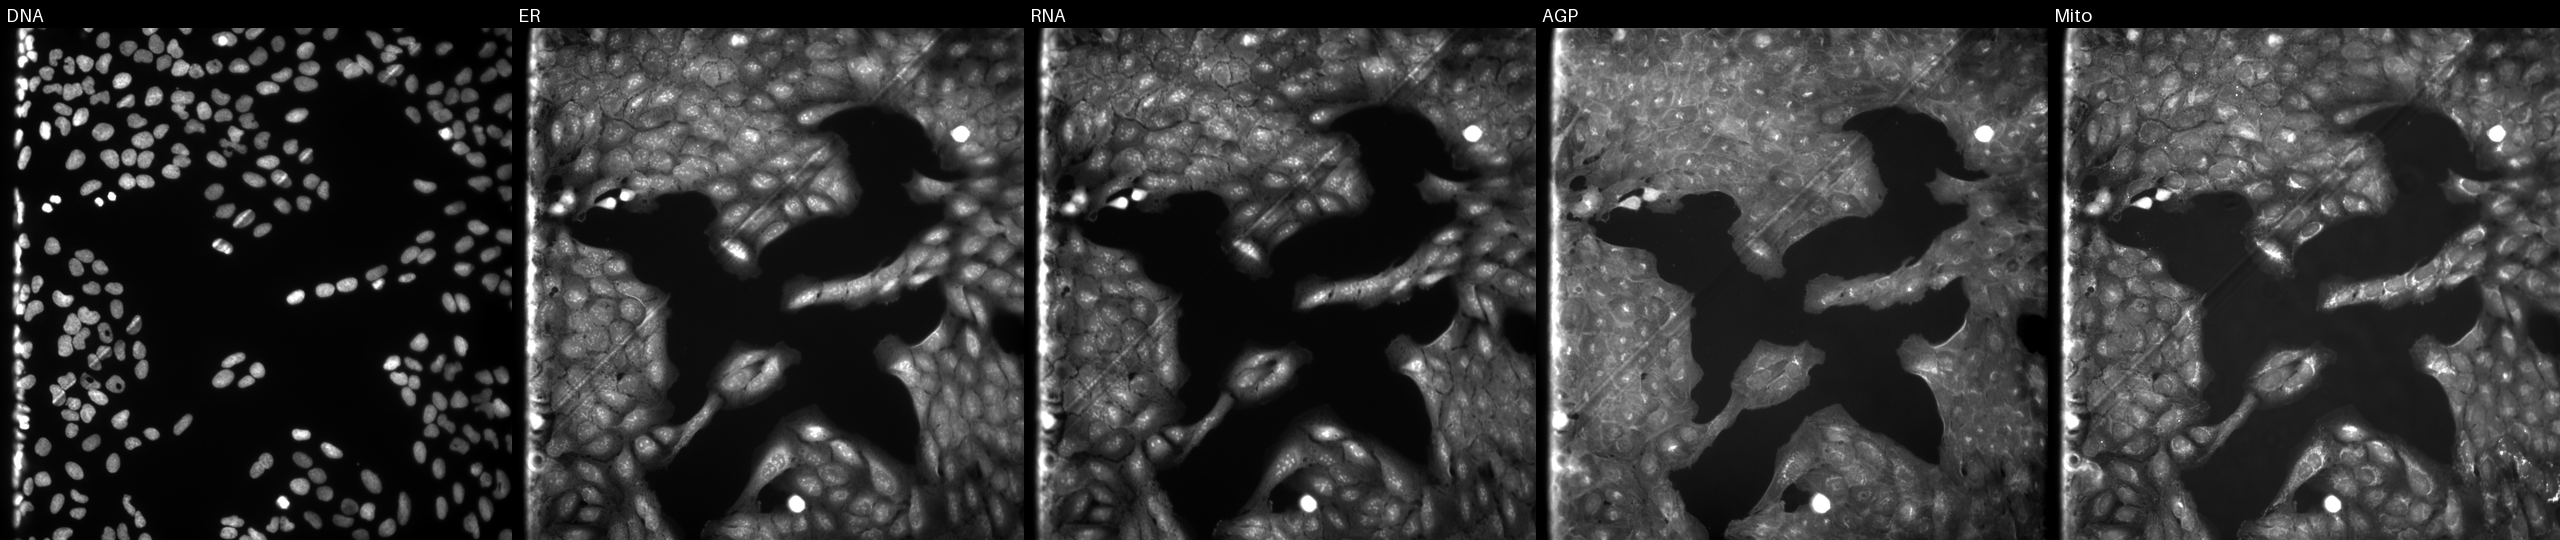
U2OS cells, Cell Painting assay, exposed to a small-molecule compound (InChIKey SUVAYMBUCQBFFX-UHFFFAOYSA-N) (JUMP id JCP2022_085768). From left to right: DNA (nuclei); ER (endoplasmic reticulum); RNA (nucleoli and cytoplasmic RNA); AGP (actin cytoskeleton, Golgi, and plasma membrane); Mito (mitochondria). Each panel is percentile-stretched 16-bit fluorescence.